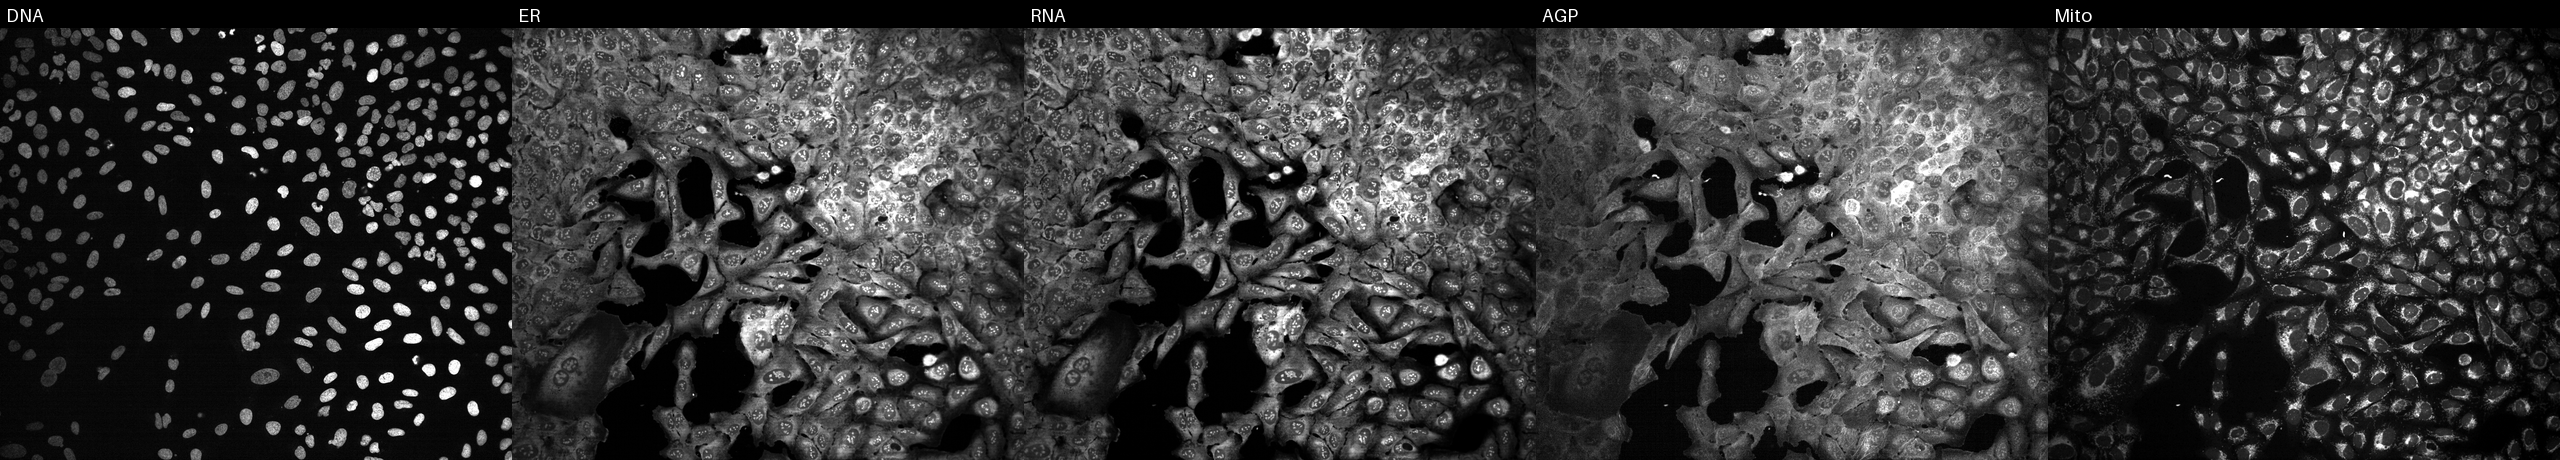
From left to right: Hoechst 33342, concanavalin A, SYTO 14, phalloidin and WGA, MitoTracker. U2OS osteosarcoma cells following CRISPR knockout of ARG1 (JUMP id JCP2022_800560). Cell Painting assay, JUMP-CP dataset. Source 13, plate CP-CC9-R3-01, well P05.